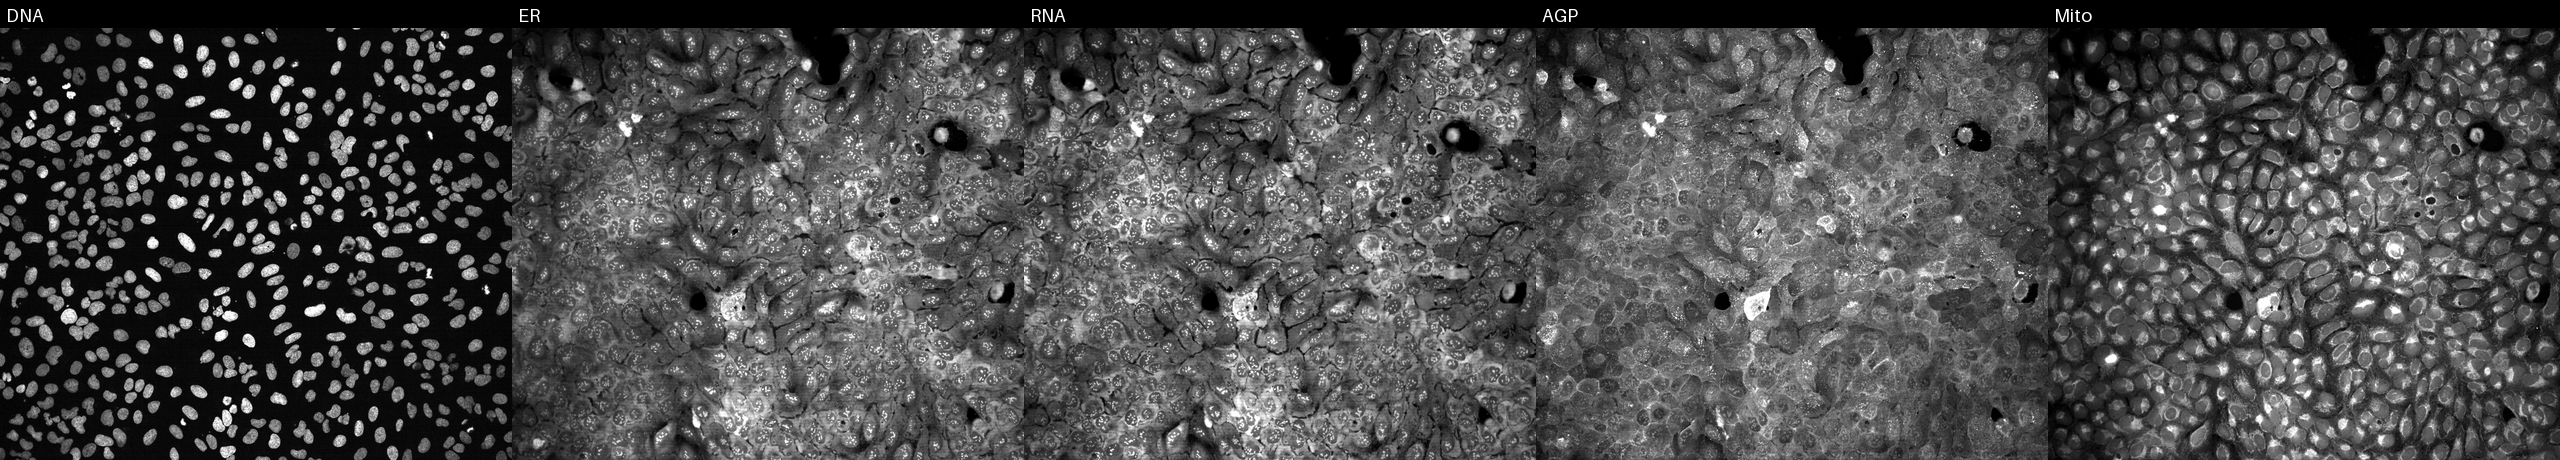
High-content fluorescence microscopy (Cell Painting). Cell line: U2OS. Perturbation: CRISPR-edited to disrupt PYCR1 (JUMP id JCP2022_805725). Channels (left→right): DNA, ER, RNA, AGP, and Mito.